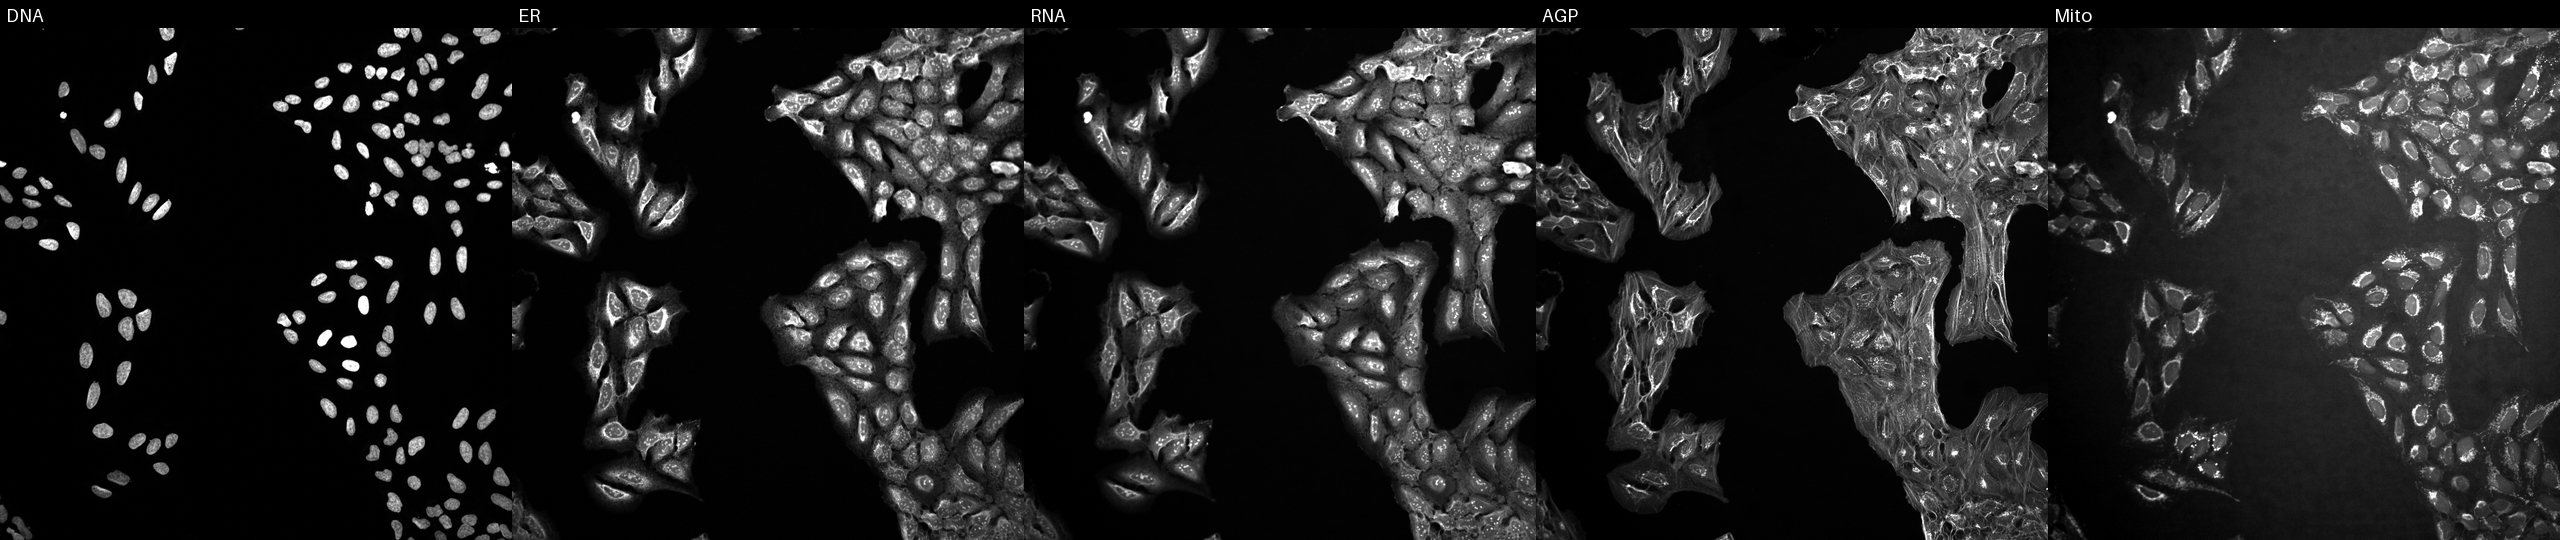
Five-channel Cell Painting image of U2OS cells treated with a small-molecule compound (InChIKey GPSBFKTZJHNYAV-UHFFFAOYSA-N) (JUMP id JCP2022_026986). Channels (left→right): Hoechst 33342, concanavalin A, SYTO 14, phalloidin and WGA, MitoTracker.